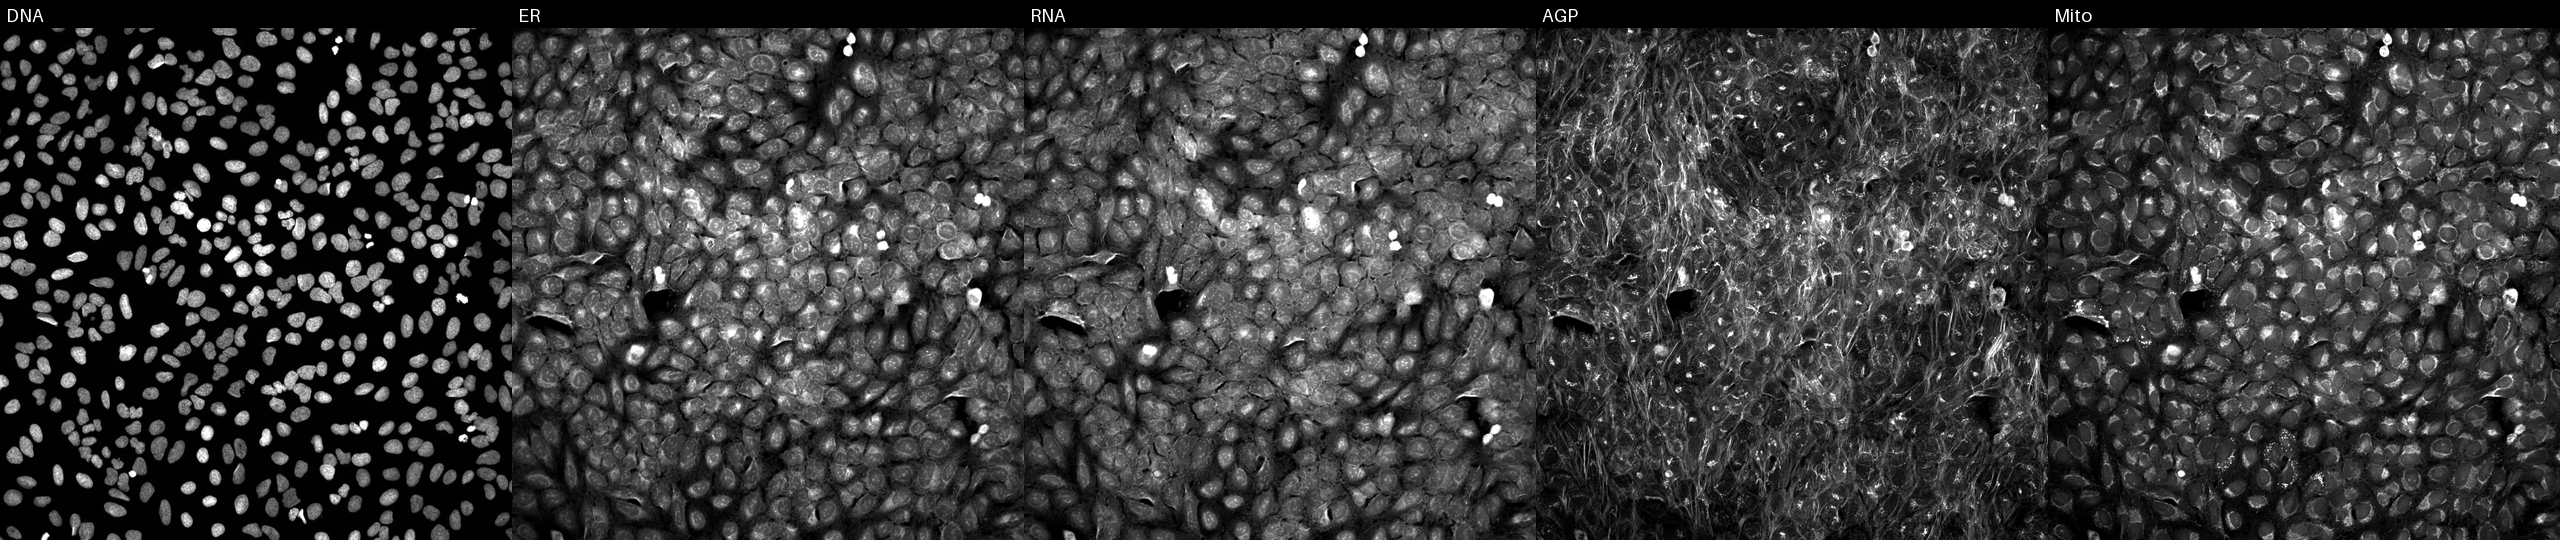
Channels (left→right): Hoechst 33342, concanavalin A, SYTO 14, phalloidin and WGA, MitoTracker. U2OS osteosarcoma cells perturbed with a small-molecule compound (InChIKey RATZLMXRALDSJW-UHFFFAOYSA-N). Cell Painting assay, JUMP-CP dataset. Source 5, plate ACPJUM012, well P06.